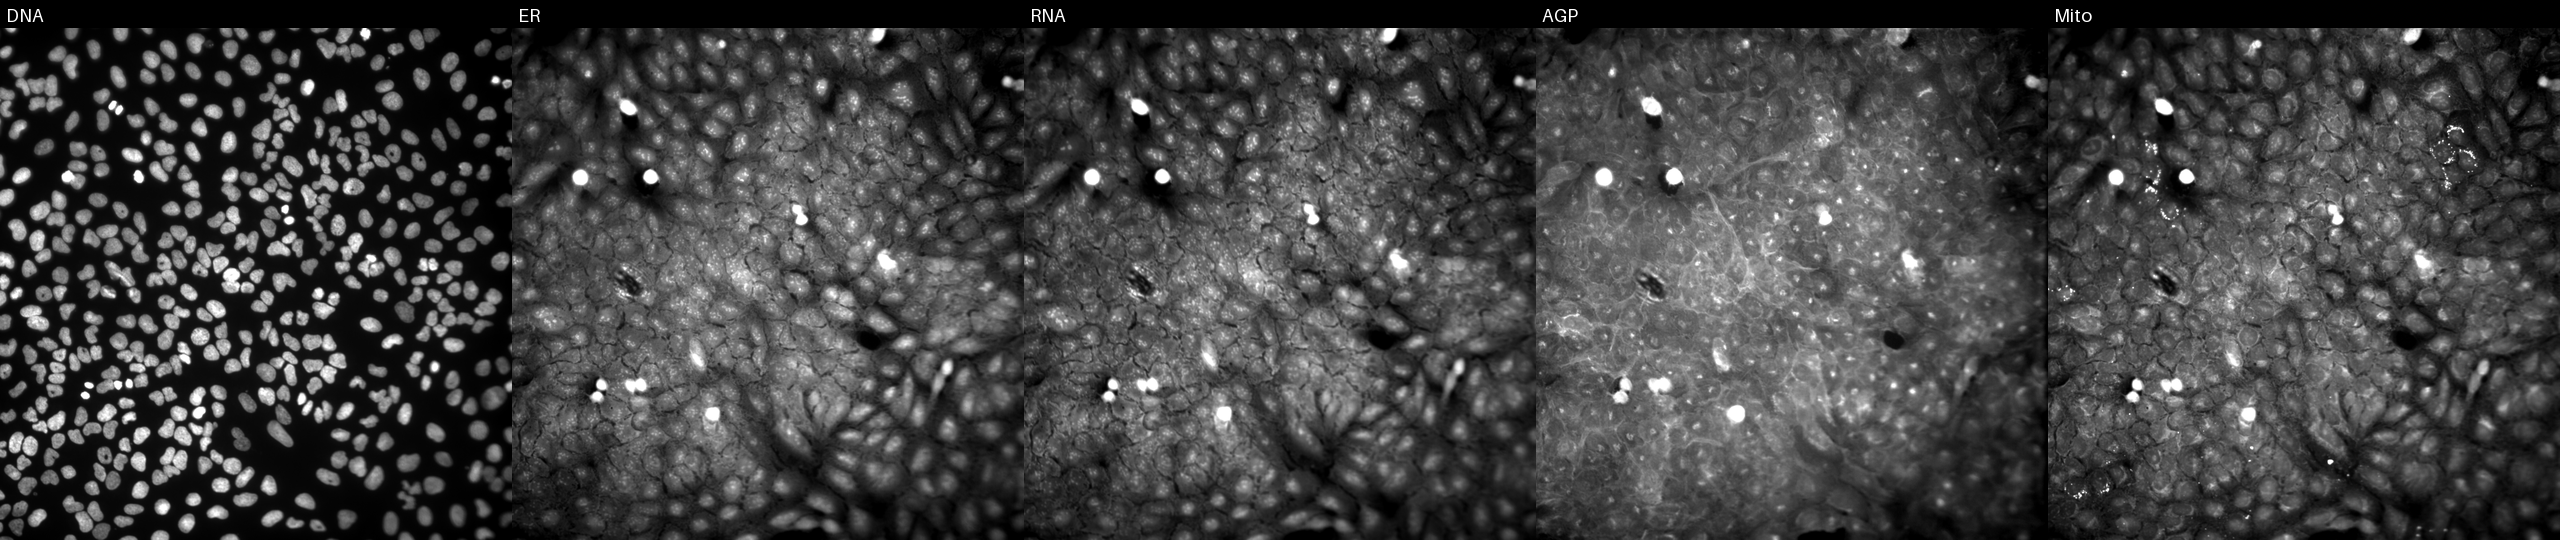
U2OS cells, Cell Painting assay, treated with DMSO vehicle only (negative control). The five panels, left to right, show Hoechst 33342, concanavalin A, SYTO 14, phalloidin and WGA, MitoTracker. Each panel is percentile-stretched 16-bit fluorescence.